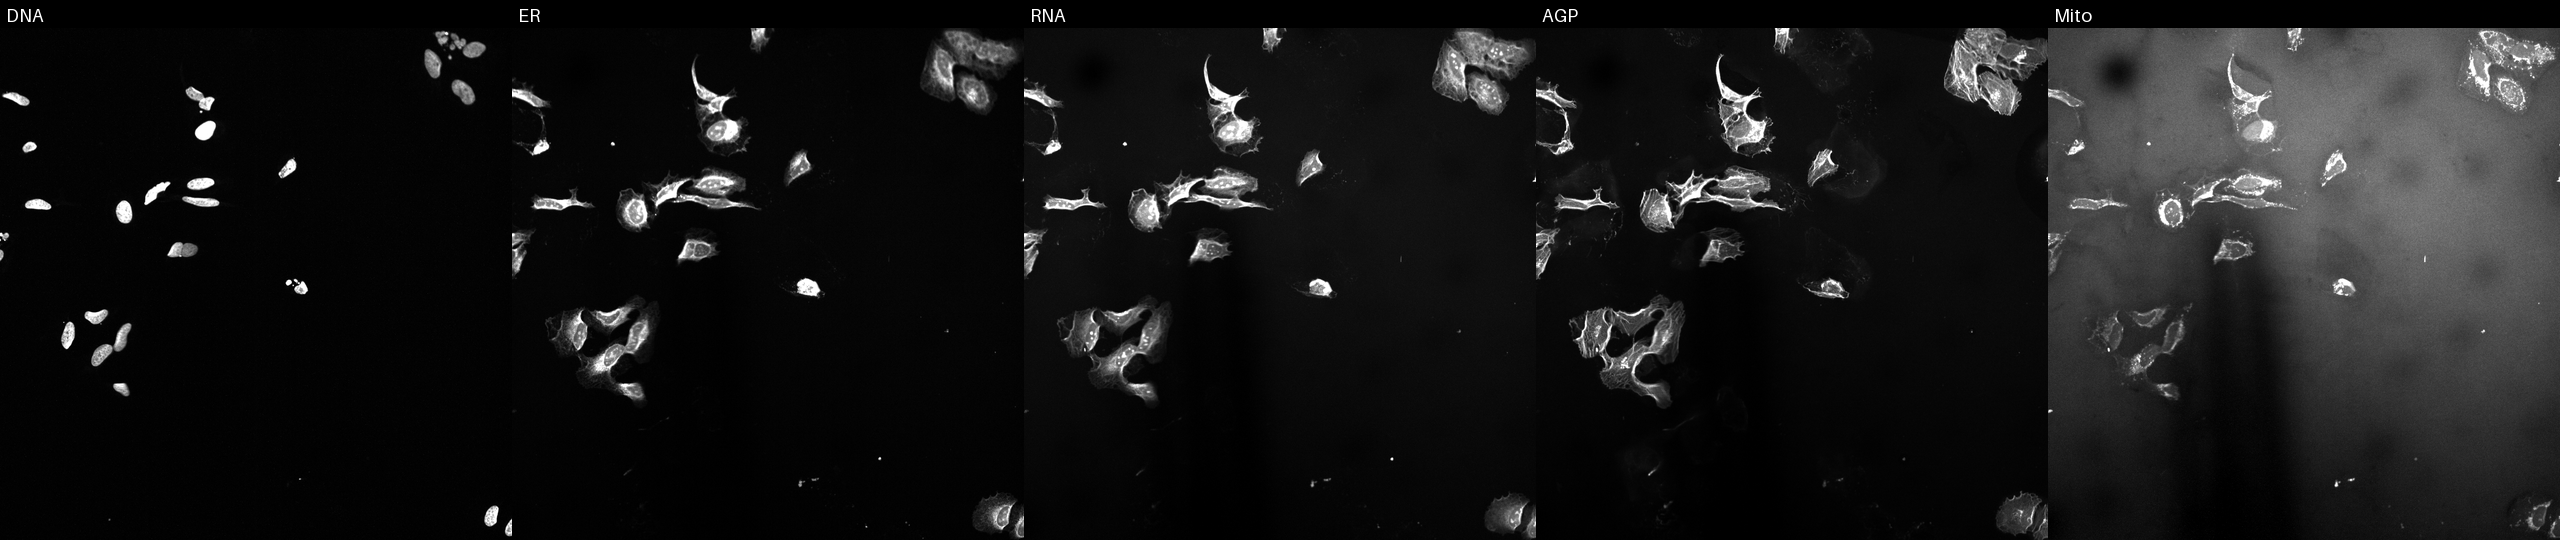
High-content fluorescence microscopy (Cell Painting). Cell line: U2OS. Perturbation: treated with TC-S-7004 (positive-control compound). From left to right: DNA, ER, RNA, AGP, and Mito.